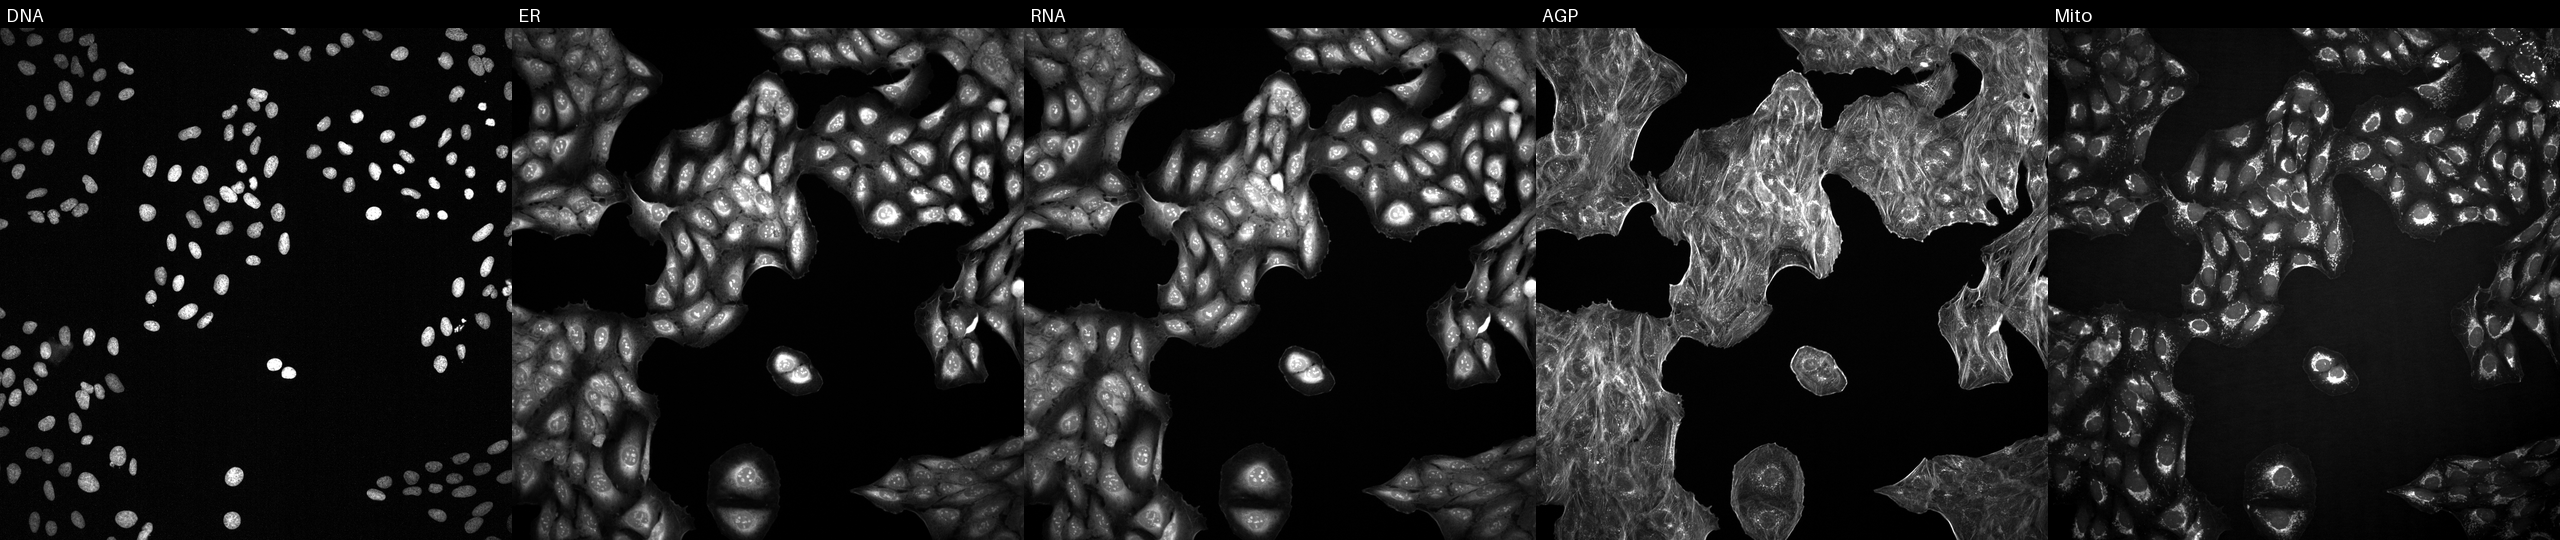
High-content fluorescence microscopy (Cell Painting). Cell line: U2OS. Perturbation: with an unidentified perturbation (not annotated in JUMP metadata). From left to right: DNA, ER, RNA, AGP, and Mito. Source 2, plate 1053601756, well B10.